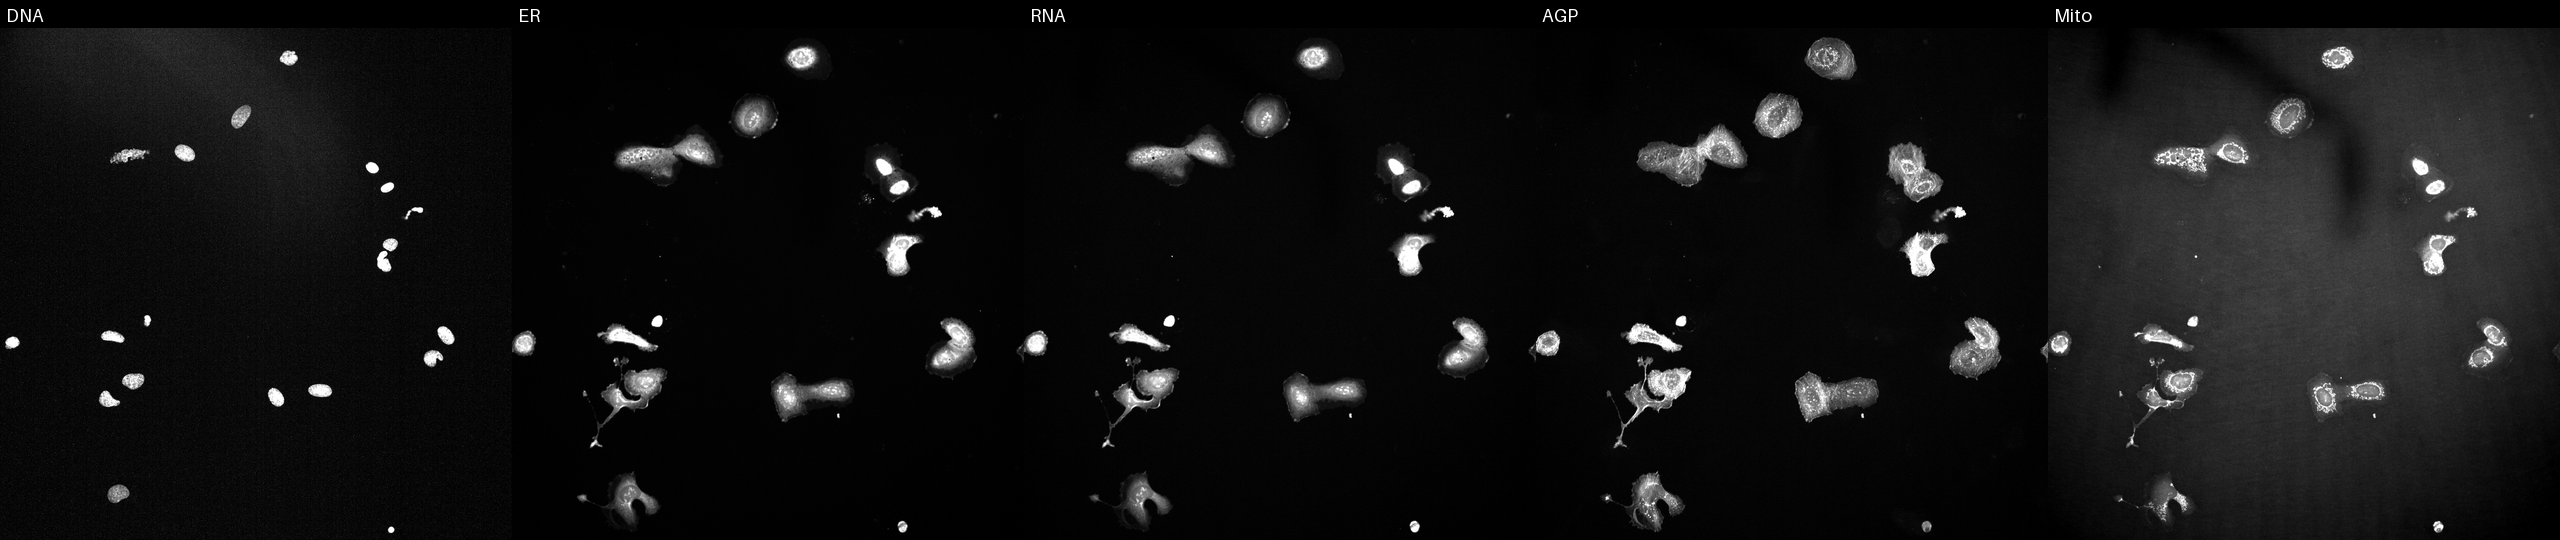
JUMP Cell Painting — TARGET2 plate. U2OS cells perturbed with a small-molecule compound. From left to right: DNA, ER, RNA, AGP, and Mito.